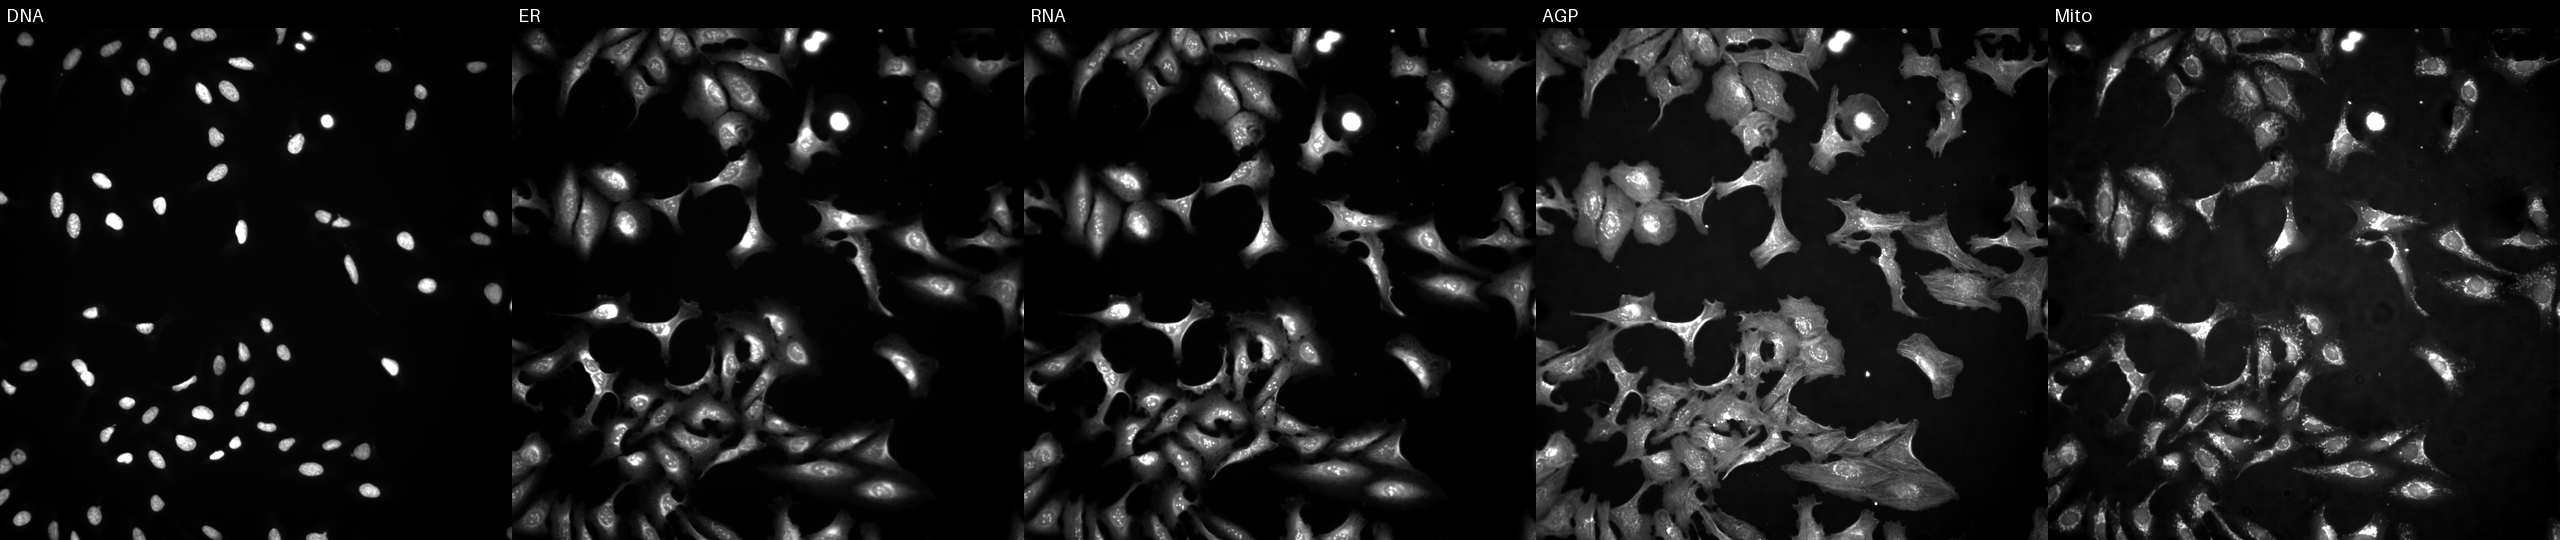
Five-channel Cell Painting image of U2OS cells overexpressing CCL4 via ORF transduction. Channels (left→right): DNA, ER, RNA, AGP, and Mito.